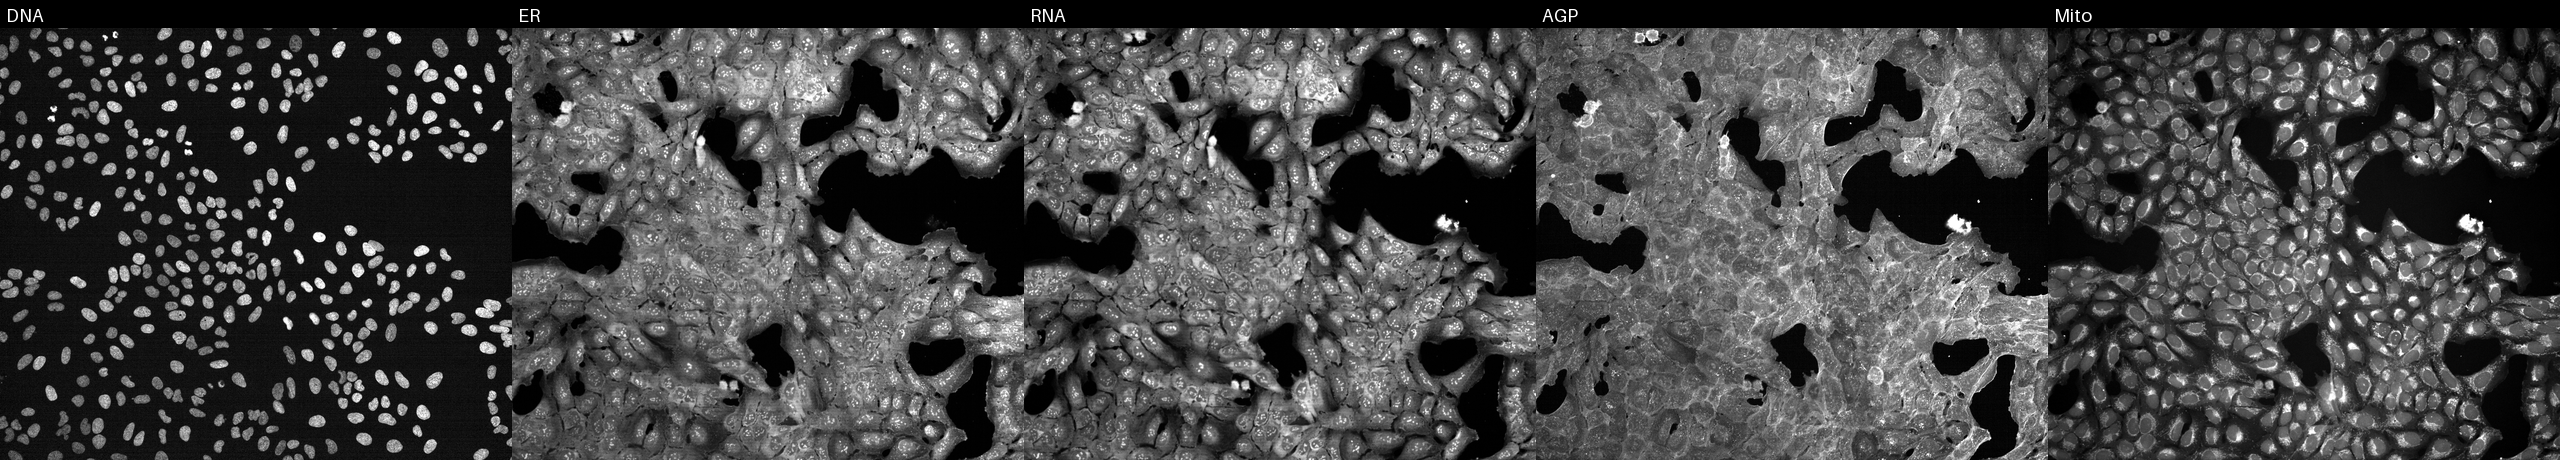
JUMP Cell Painting — TARGET2 plate. U2OS cells exposed to a small-molecule compound (InChIKey ROBYKNONIPZMTK-UHFFFAOYSA-N) (JUMP id JCP2022_079617). From left to right: DNA (nuclei); ER (endoplasmic reticulum); RNA (nucleoli and cytoplasmic RNA); AGP (actin cytoskeleton, Golgi, and plasma membrane); Mito (mitochondria). Source 7, plate CP3-SC1-25, well B05.